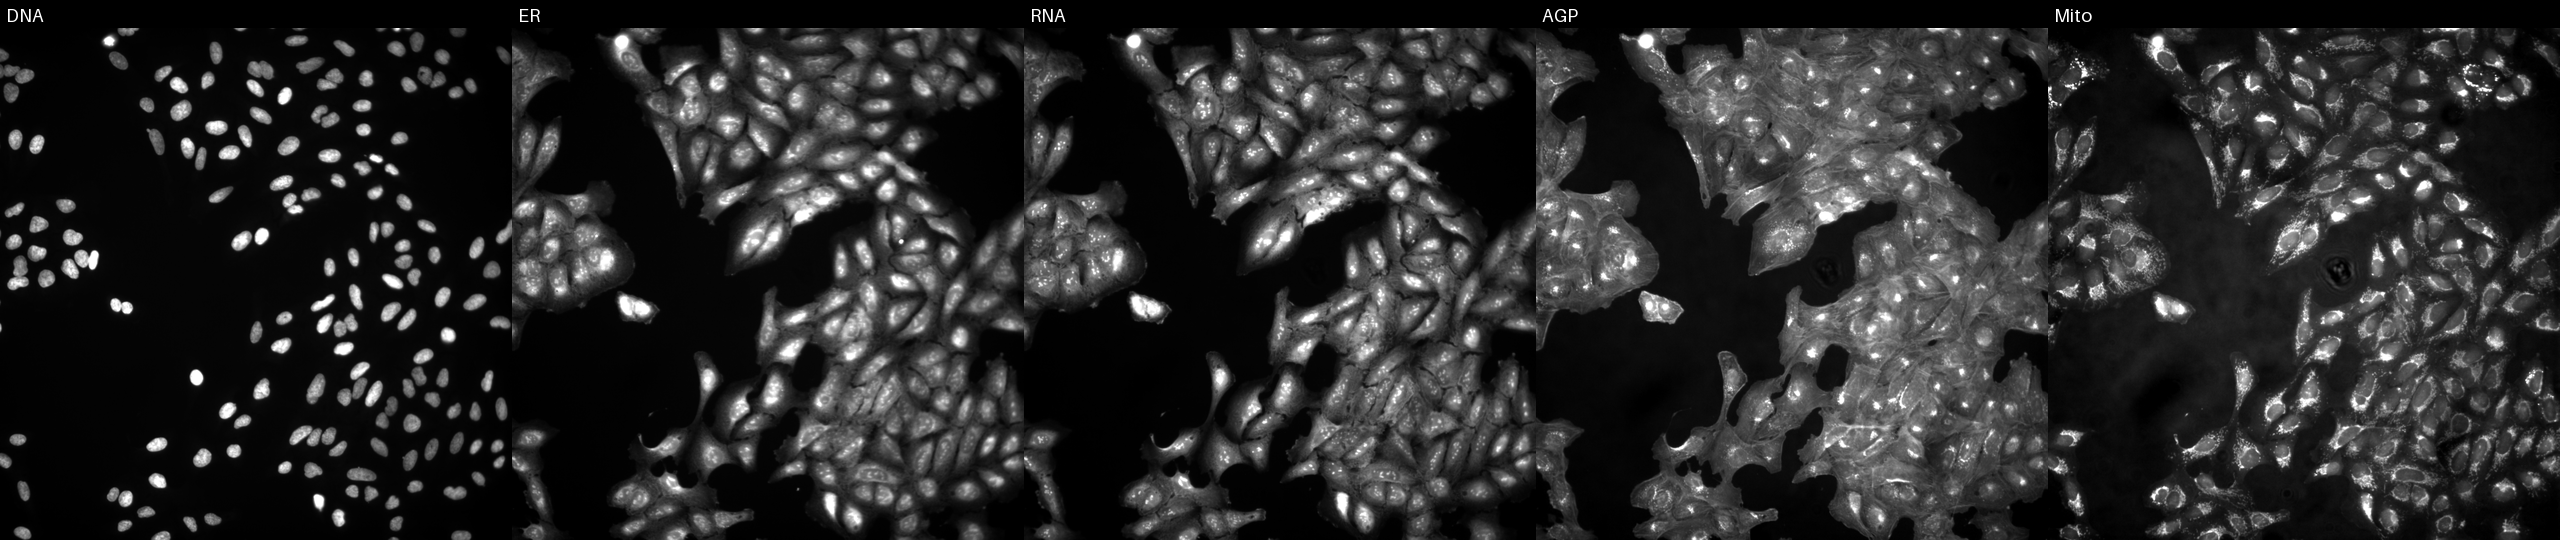
This image strip shows the five Cell Painting channels for a single field of U2OS cells untreated (empty-well control) (JUMP id JCP2022_999999). Channels (left→right): DNA (nuclei); ER (endoplasmic reticulum); RNA (nucleoli and cytoplasmic RNA); AGP (actin cytoskeleton, Golgi, and plasma membrane); Mito (mitochondria).